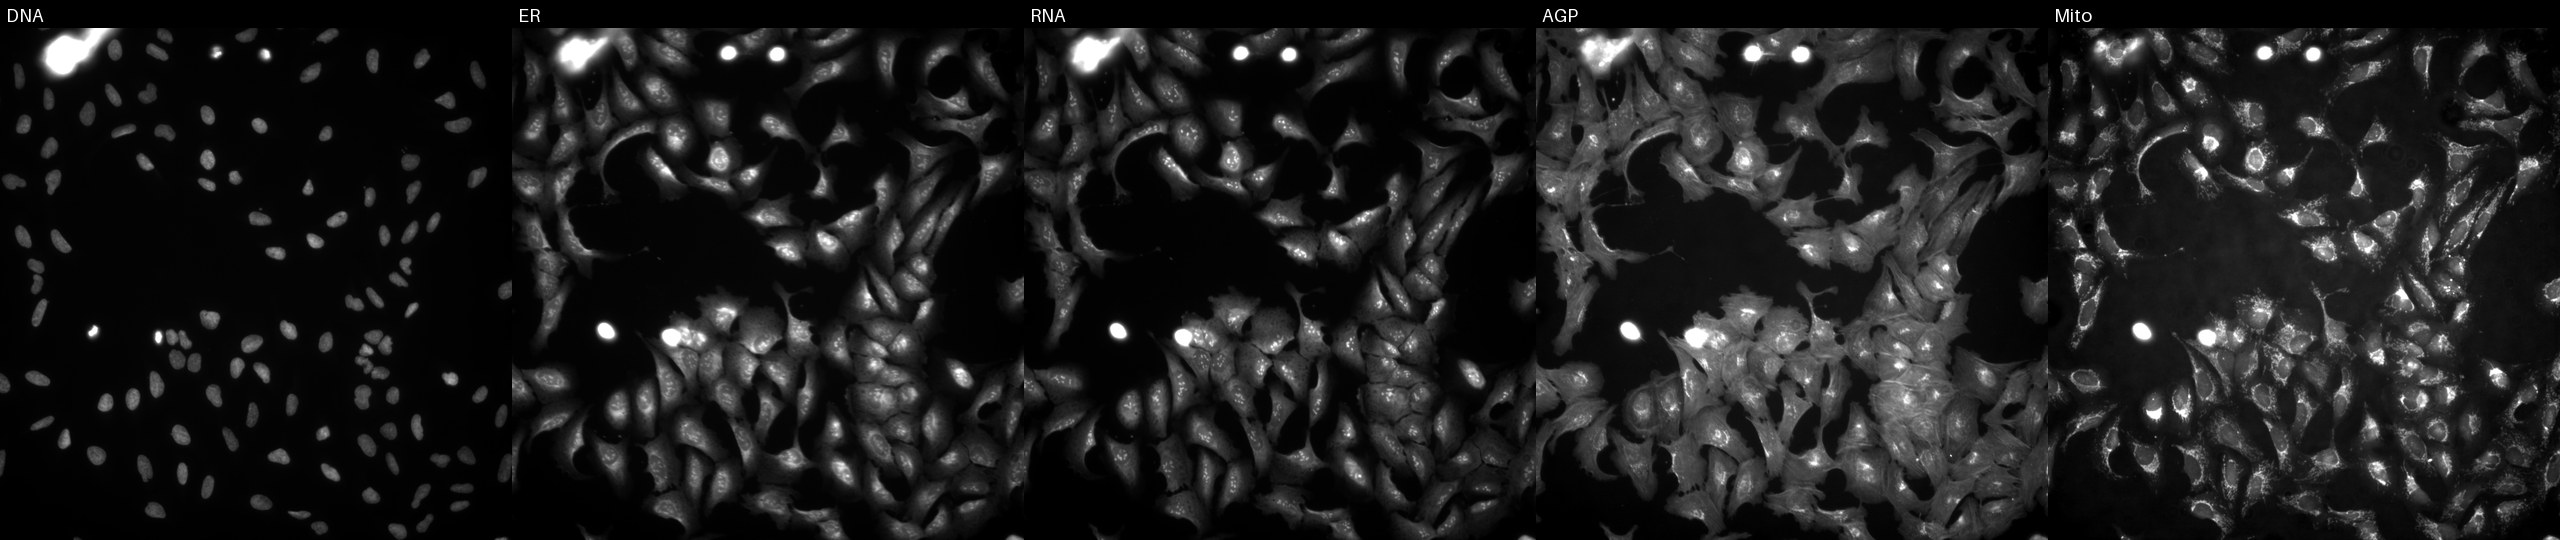
Panels show, left to right, Hoechst 33342, concanavalin A, SYTO 14, phalloidin and WGA, MitoTracker. U2OS osteosarcoma cells with UBL5 overexpressed (ORF) (JUMP id JCP2022_903638). Cell Painting assay, JUMP-CP dataset.